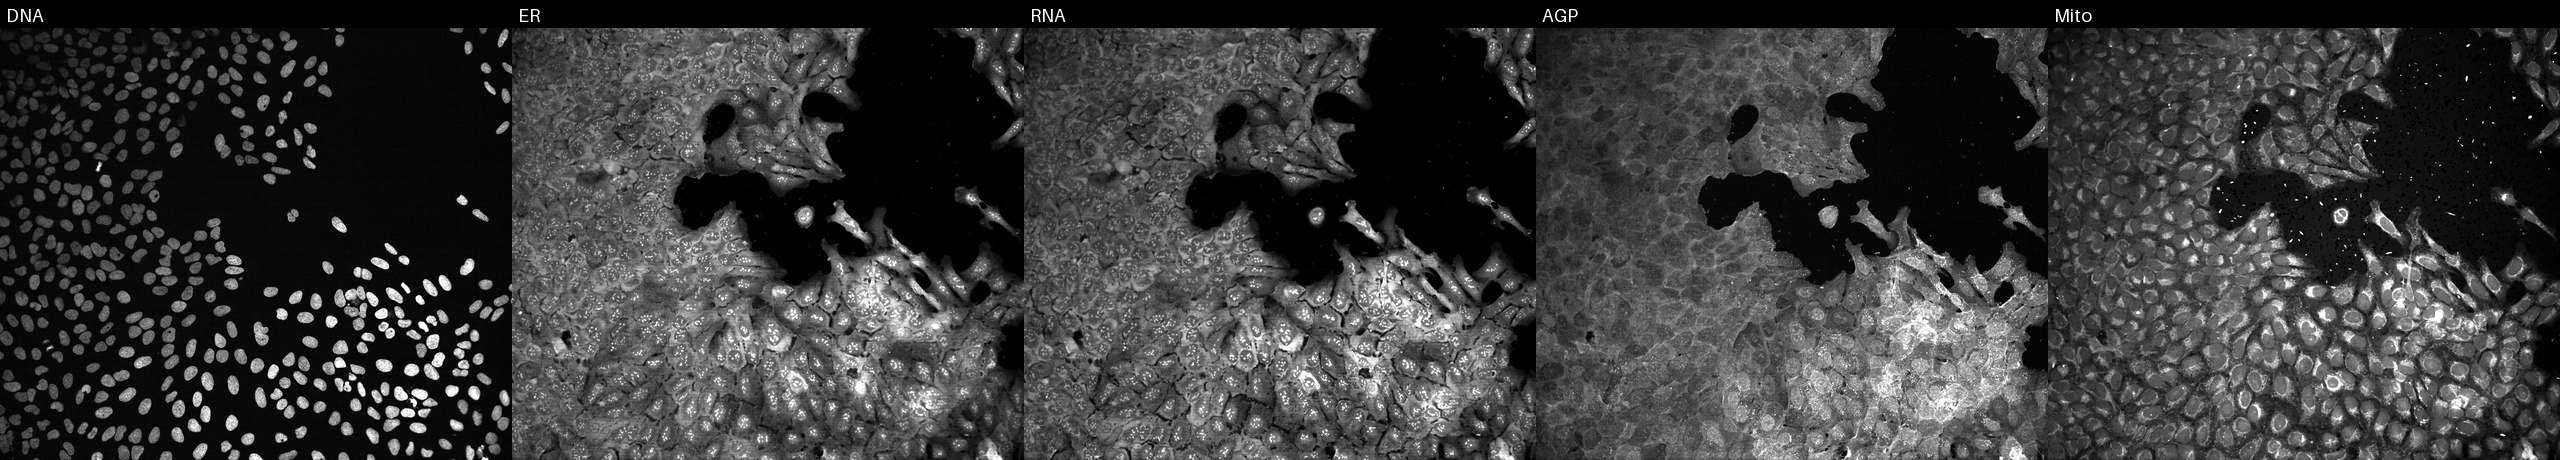
JUMP Cell Painting — CRISPR plate. U2OS cells treated with dexamethasone (positive-control compound). From left to right: DNA, ER, RNA, AGP, and Mito. Source 13, plate CP-CC9-R5-01, well C01.